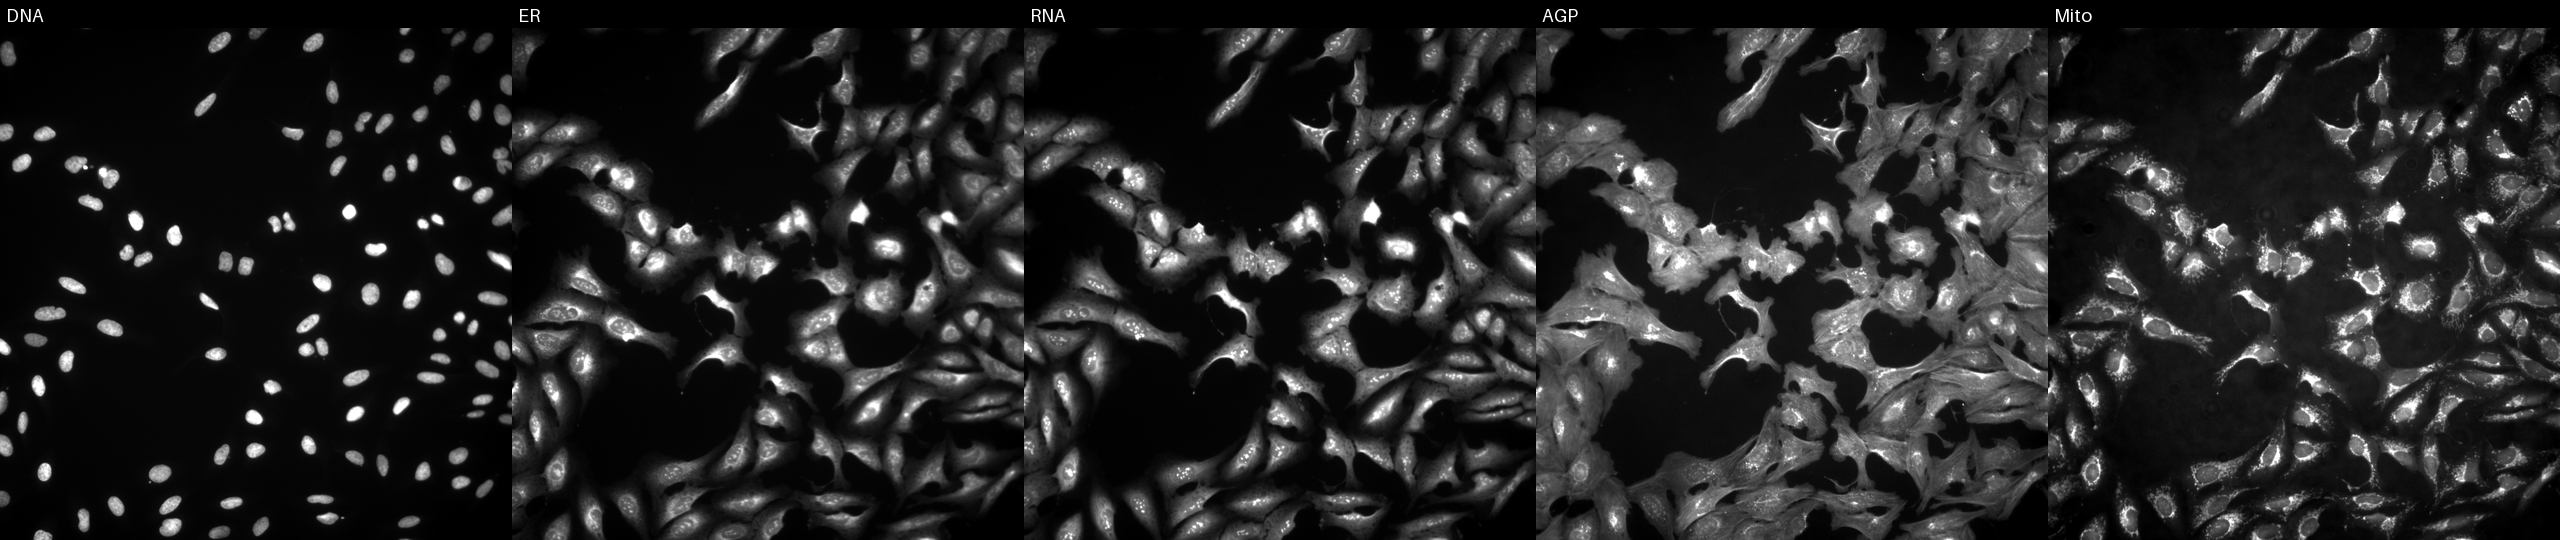
High-content fluorescence microscopy (Cell Painting). Cell line: U2OS. Perturbation: overexpressing SLC6A11 via ORF transduction. Panels show, left to right, DNA (nuclei); ER (endoplasmic reticulum); RNA (nucleoli and cytoplasmic RNA); AGP (actin cytoskeleton, Golgi, and plasma membrane); Mito (mitochondria).